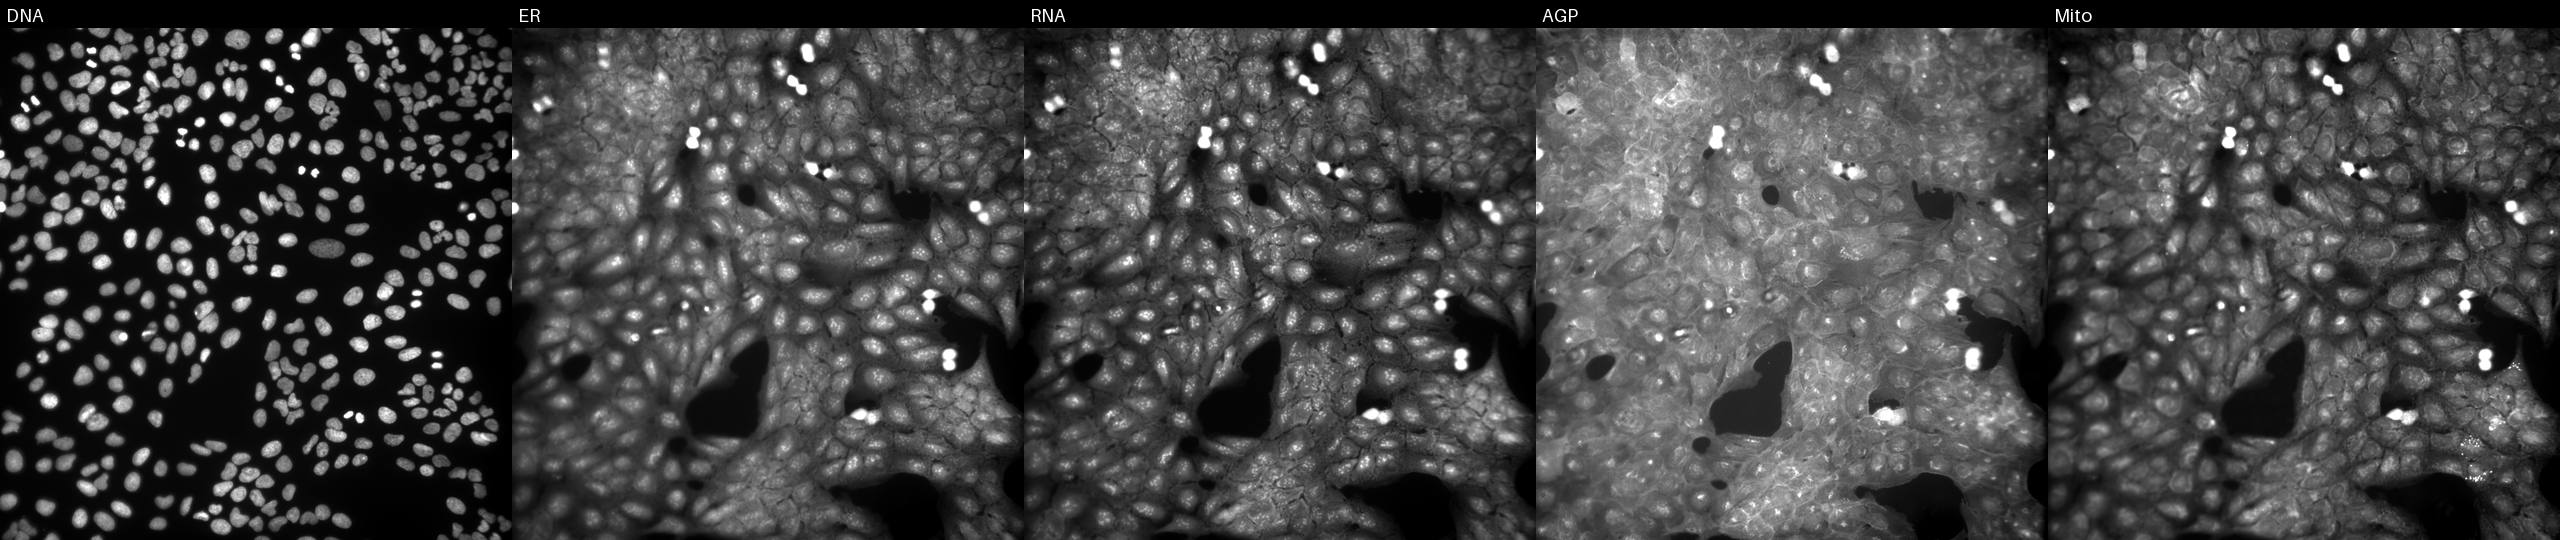
Panels show, left to right, Hoechst 33342, concanavalin A, SYTO 14, phalloidin and WGA, MitoTracker. U2OS osteosarcoma cells perturbed with a small-molecule compound (InChIKey ZEJBYFGPGCVHTI-UHFFFAOYSA-N) [SMILES: O=[N+]([O-])c1ccc(Nc2ccc(Br)cc2)c2nonc12]. Cell Painting assay, JUMP-CP dataset. Source 9, plate GR00003382, well E44.